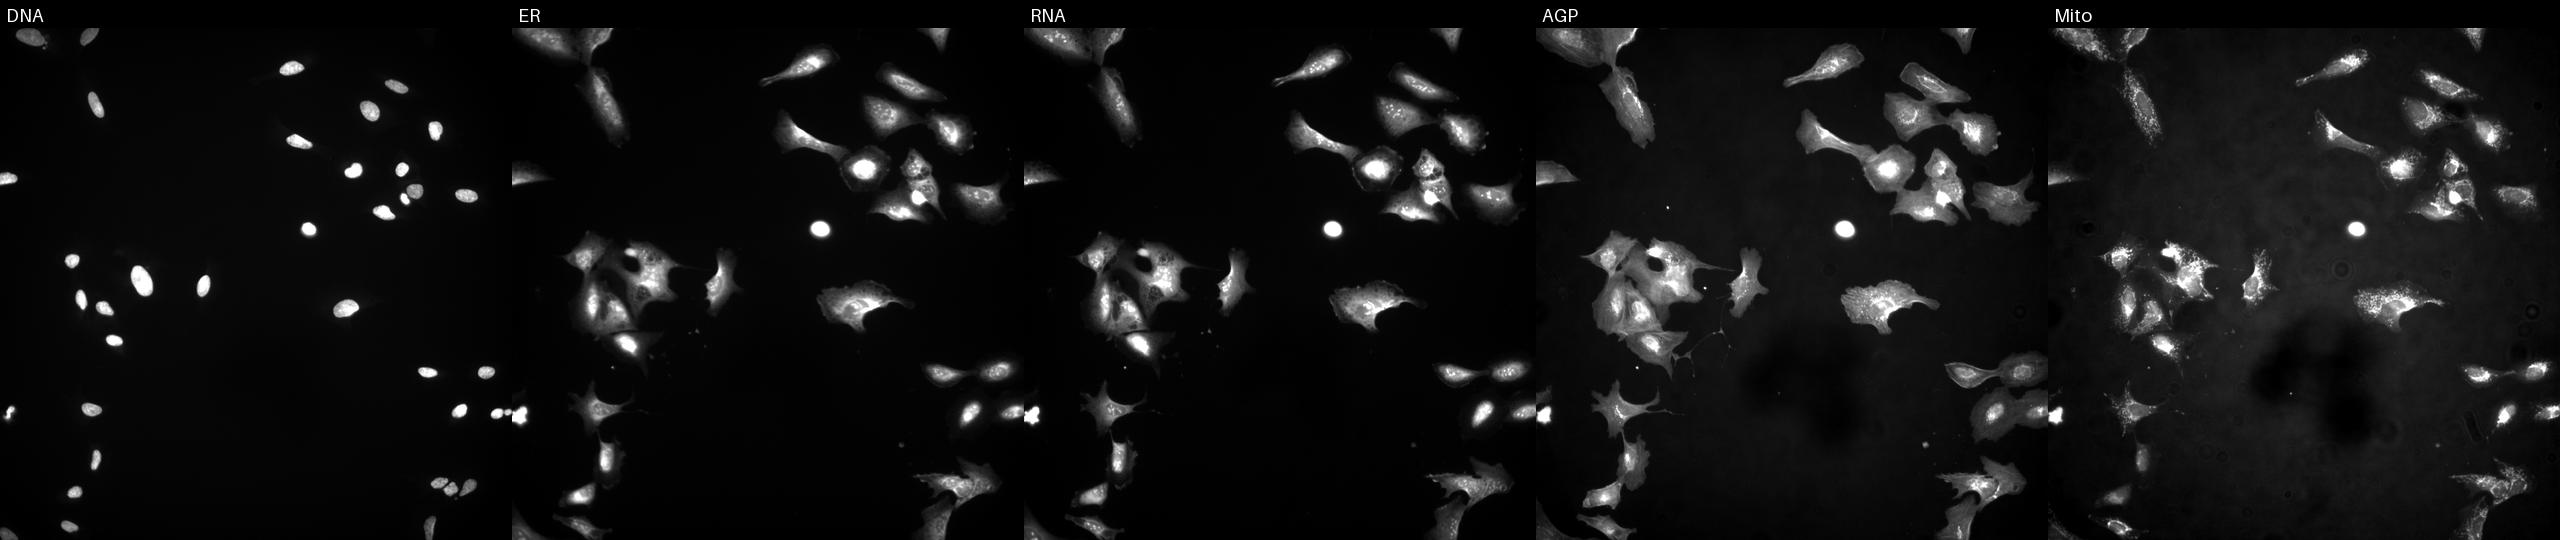
This image strip shows the five Cell Painting channels for a single field of U2OS cells with SHISA3 overexpressed (ORF). Channels (left→right): DNA (nuclei); ER (endoplasmic reticulum); RNA (nucleoli and cytoplasmic RNA); AGP (actin cytoskeleton, Golgi, and plasma membrane); Mito (mitochondria).